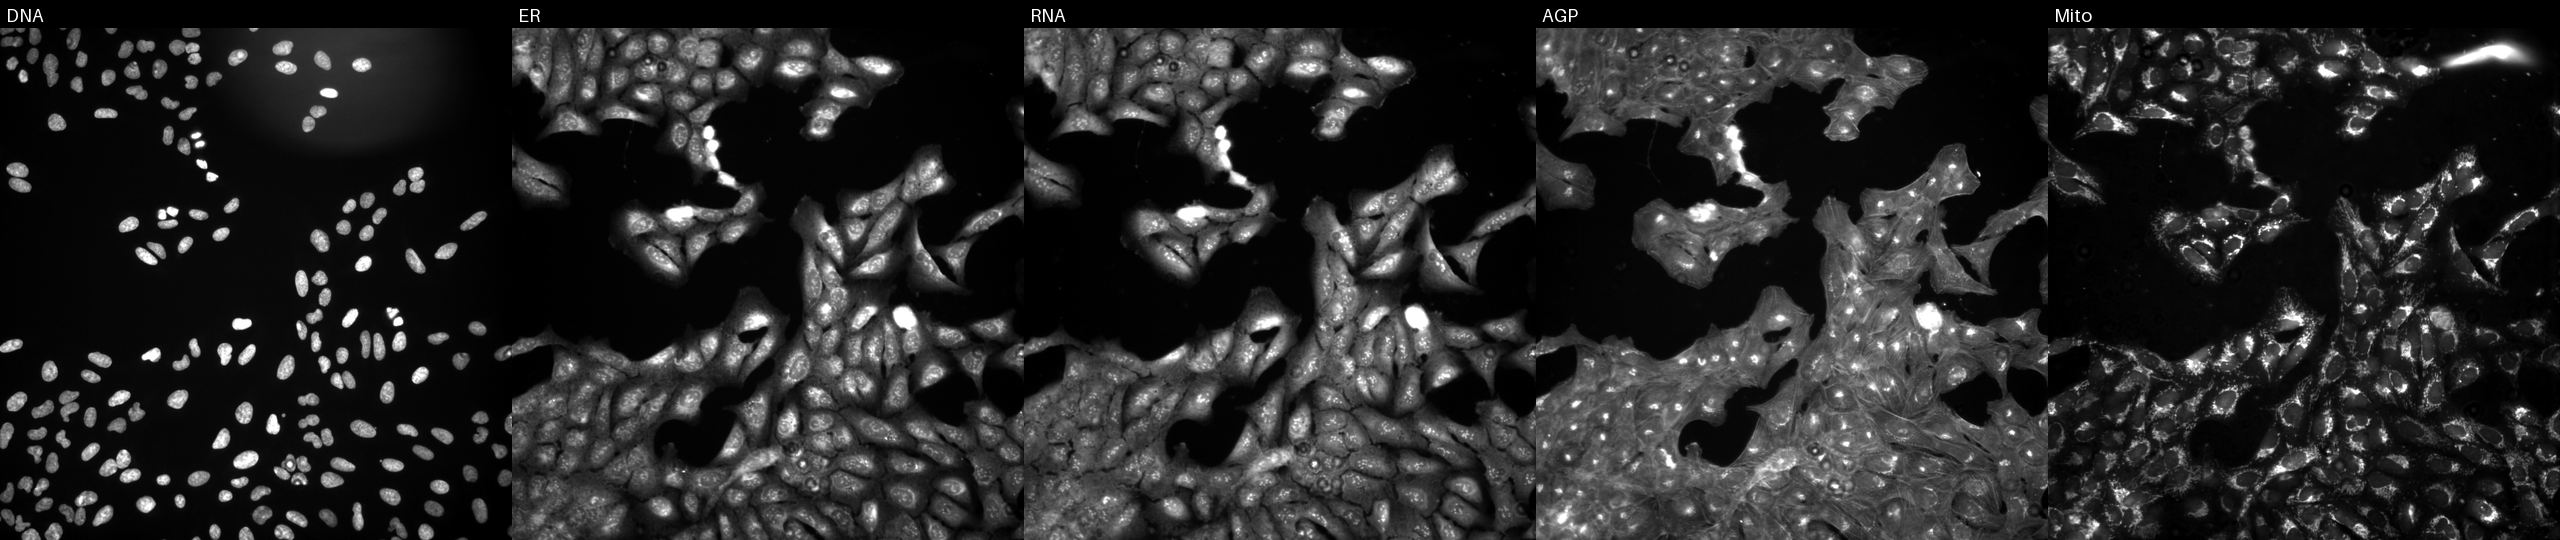
This image strip shows the five Cell Painting channels for a single field of U2OS cells treated with DMSO vehicle only (negative control) (JUMP id JCP2022_033924). Panels show, left to right, Hoechst 33342, concanavalin A, SYTO 14, phalloidin and WGA, MitoTracker. Source 3, plate BR5867b3, well O02.